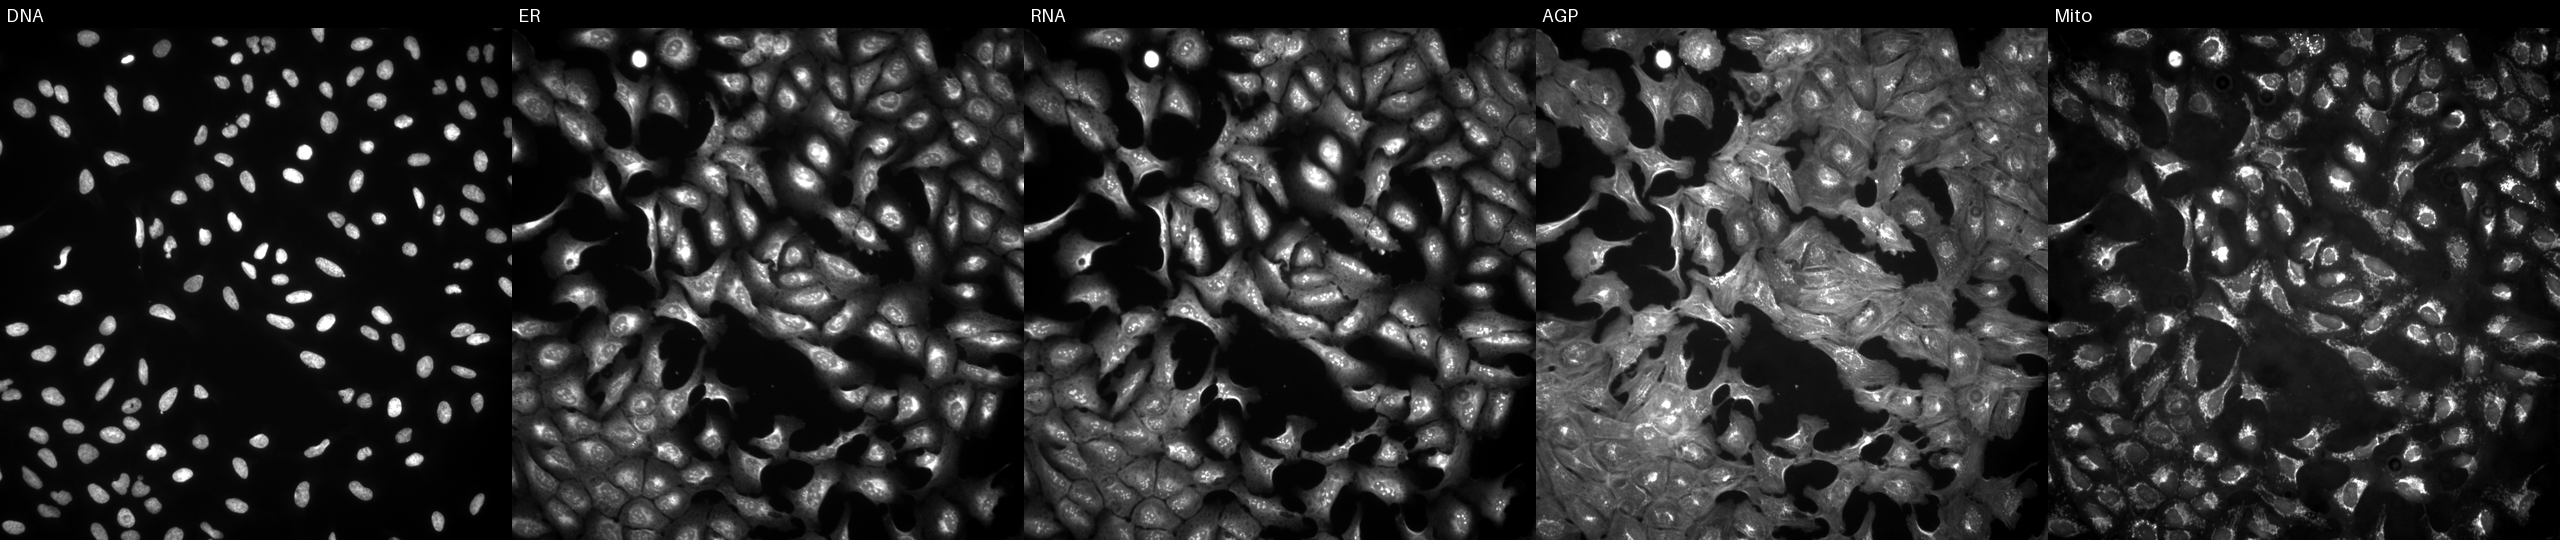
JUMP Cell Painting — ORF plate. U2OS cells overexpressing TCEAL4 via ORF transduction (JUMP id JCP2022_908387). Channels (left→right): Hoechst 33342, concanavalin A, SYTO 14, phalloidin and WGA, MitoTracker.